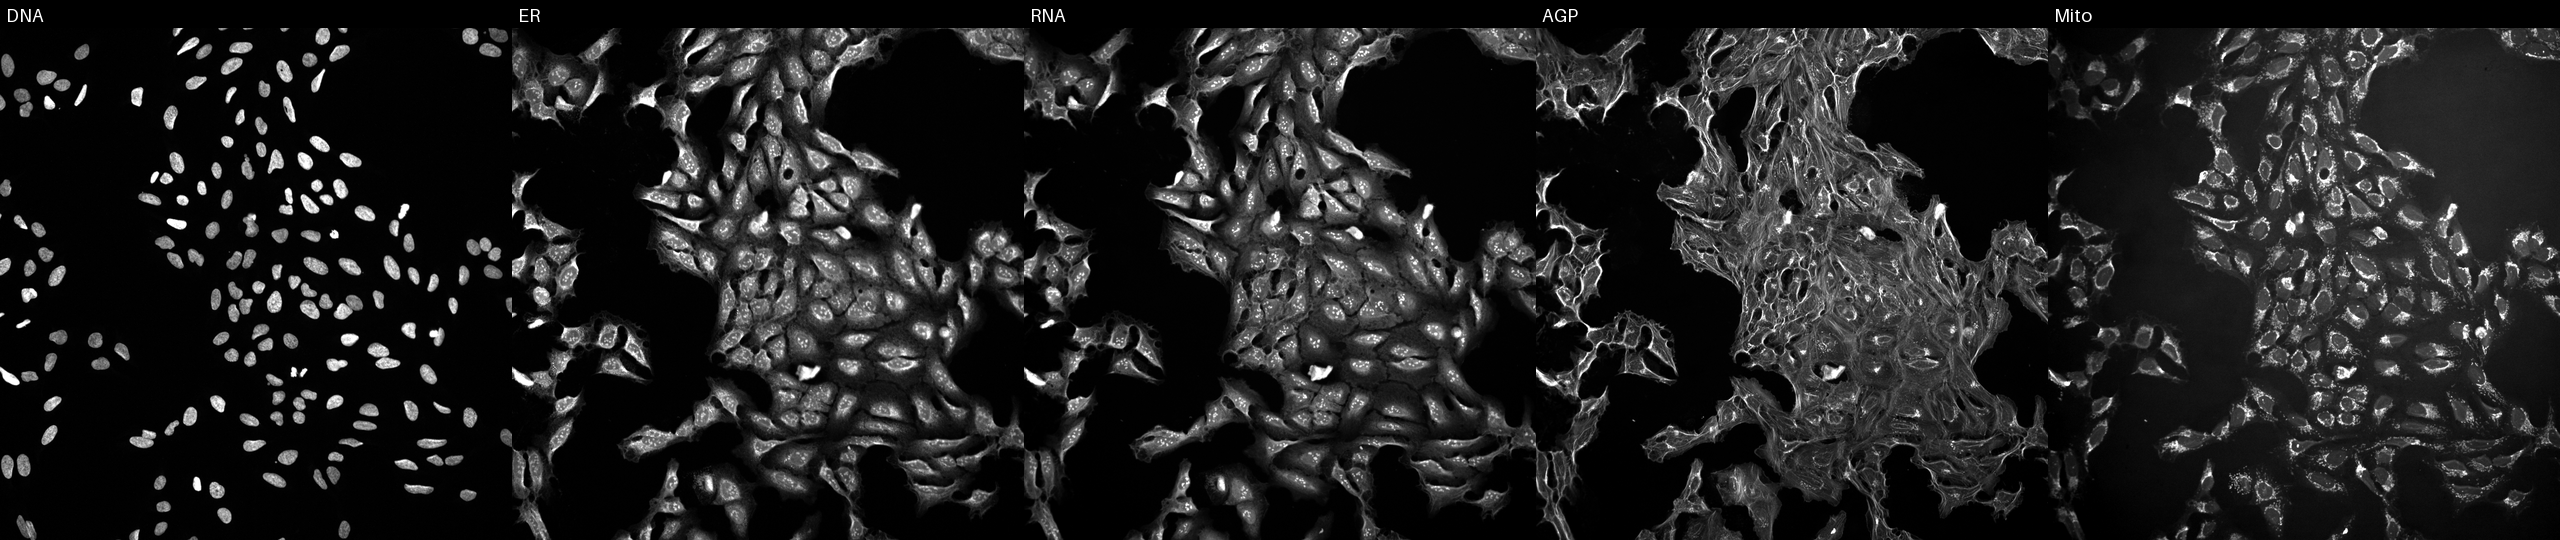
Five-channel Cell Painting image of U2OS cells exposed to a small-molecule compound [SMILES: Oc1ccc(-c2nc(-c3ccc(F)cc3)c(-c3ccncc3)[nH]2)cc1]. Channels (left→right): DNA, ER, RNA, AGP, and Mito.